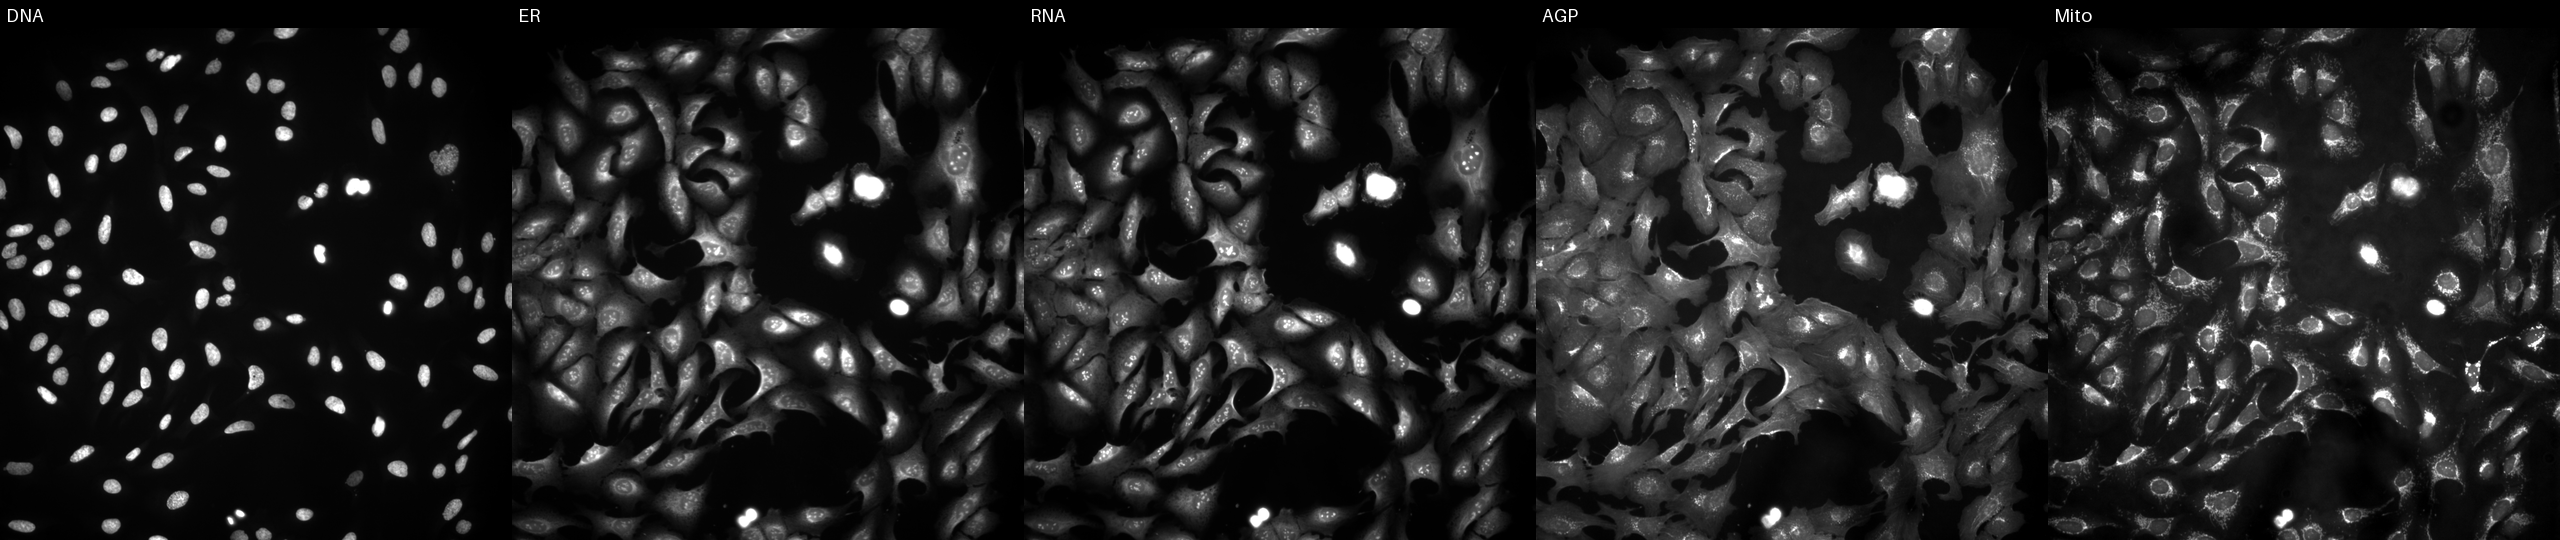
High-content fluorescence microscopy (Cell Painting). Cell line: U2OS. Perturbation: transduced with an ORF construct for DPP8 (JUMP id JCP2022_909508). Channels (left→right): DNA (nuclei); ER (endoplasmic reticulum); RNA (nucleoli and cytoplasmic RNA); AGP (actin cytoskeleton, Golgi, and plasma membrane); Mito (mitochondria).